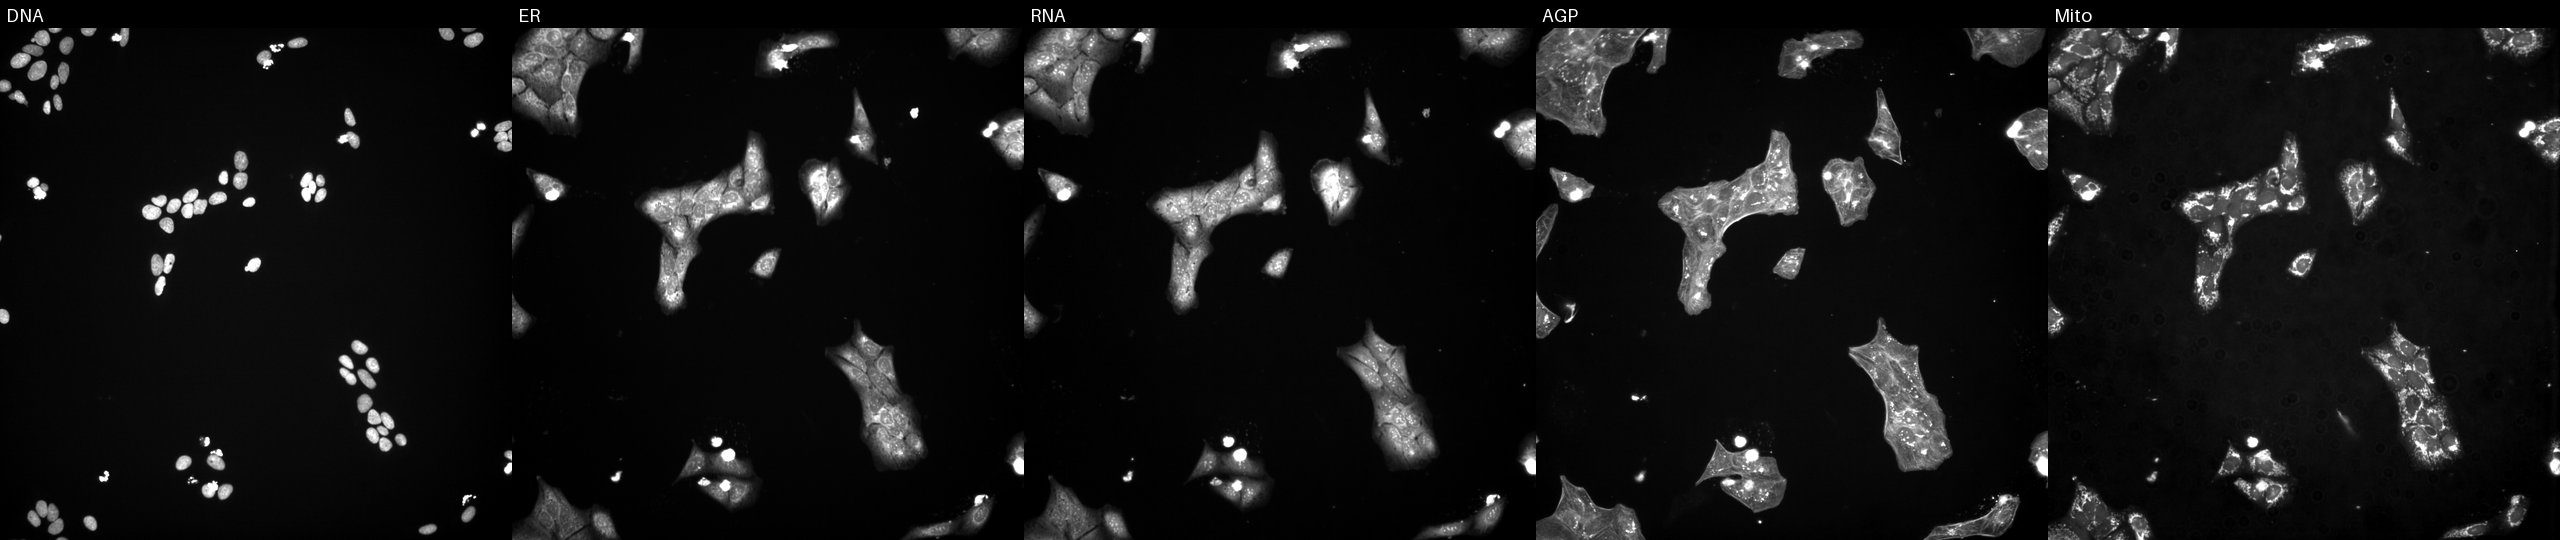
JUMP Cell Painting — TARGET2 plate. U2OS cells exposed to a small-molecule compound (InChIKey ZWVZORIKUNOTCS-UHFFFAOYSA-N) (JUMP id JCP2022_116188). Panels show, left to right, DNA, ER, RNA, AGP, and Mito.